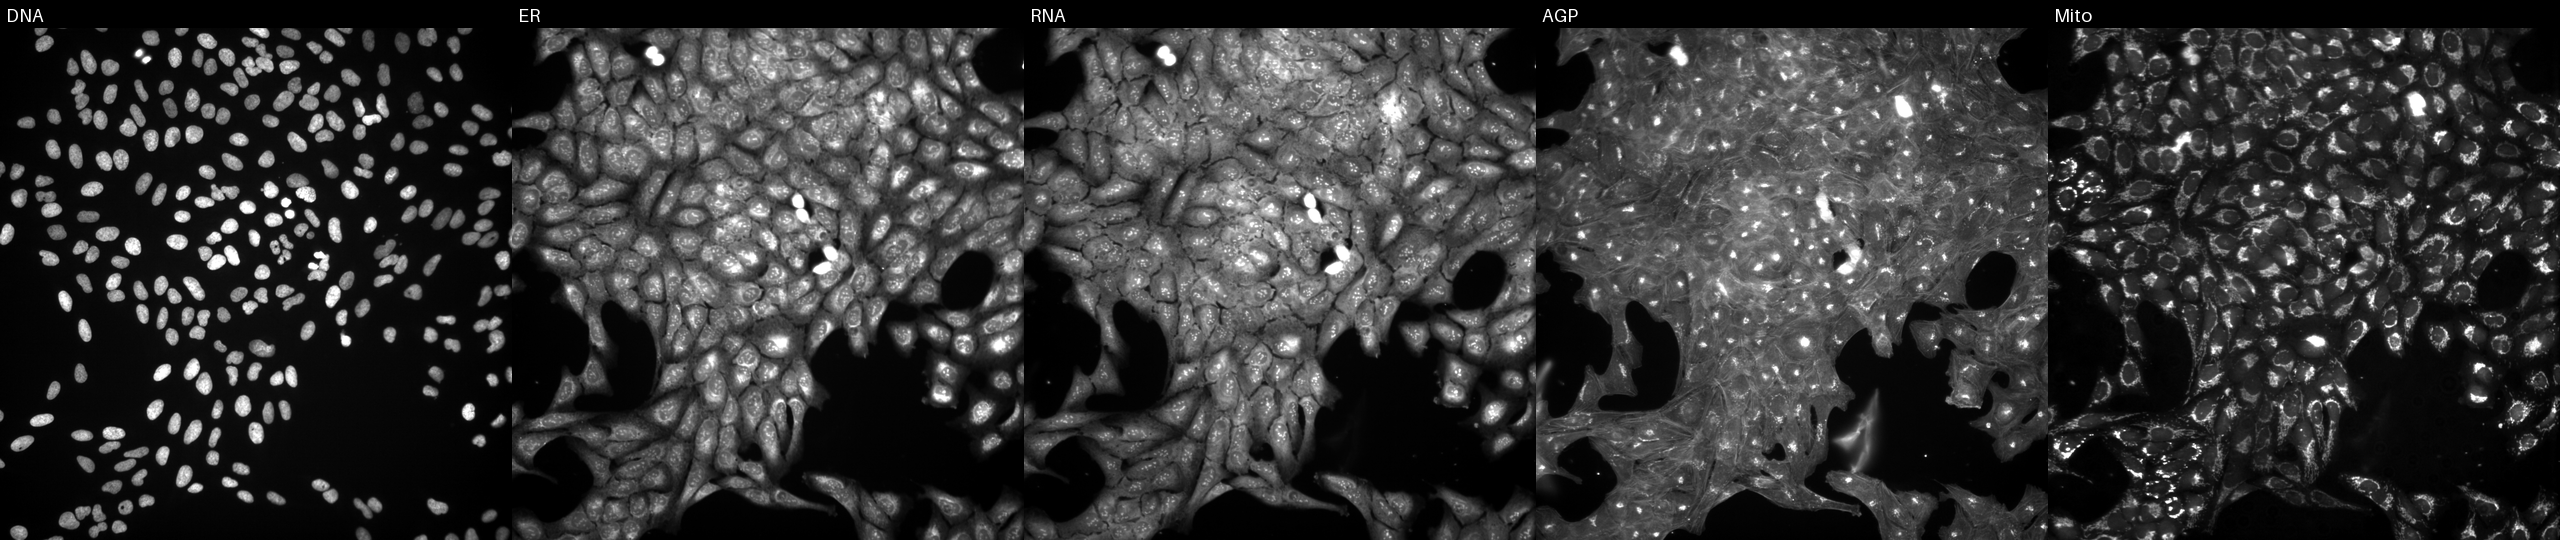
This image strip shows the five Cell Painting channels for a single field of U2OS cells exposed to the positive-control compound dexamethasone (JUMP id JCP2022_025848). Panels show, left to right, DNA, ER, RNA, AGP, and Mito.